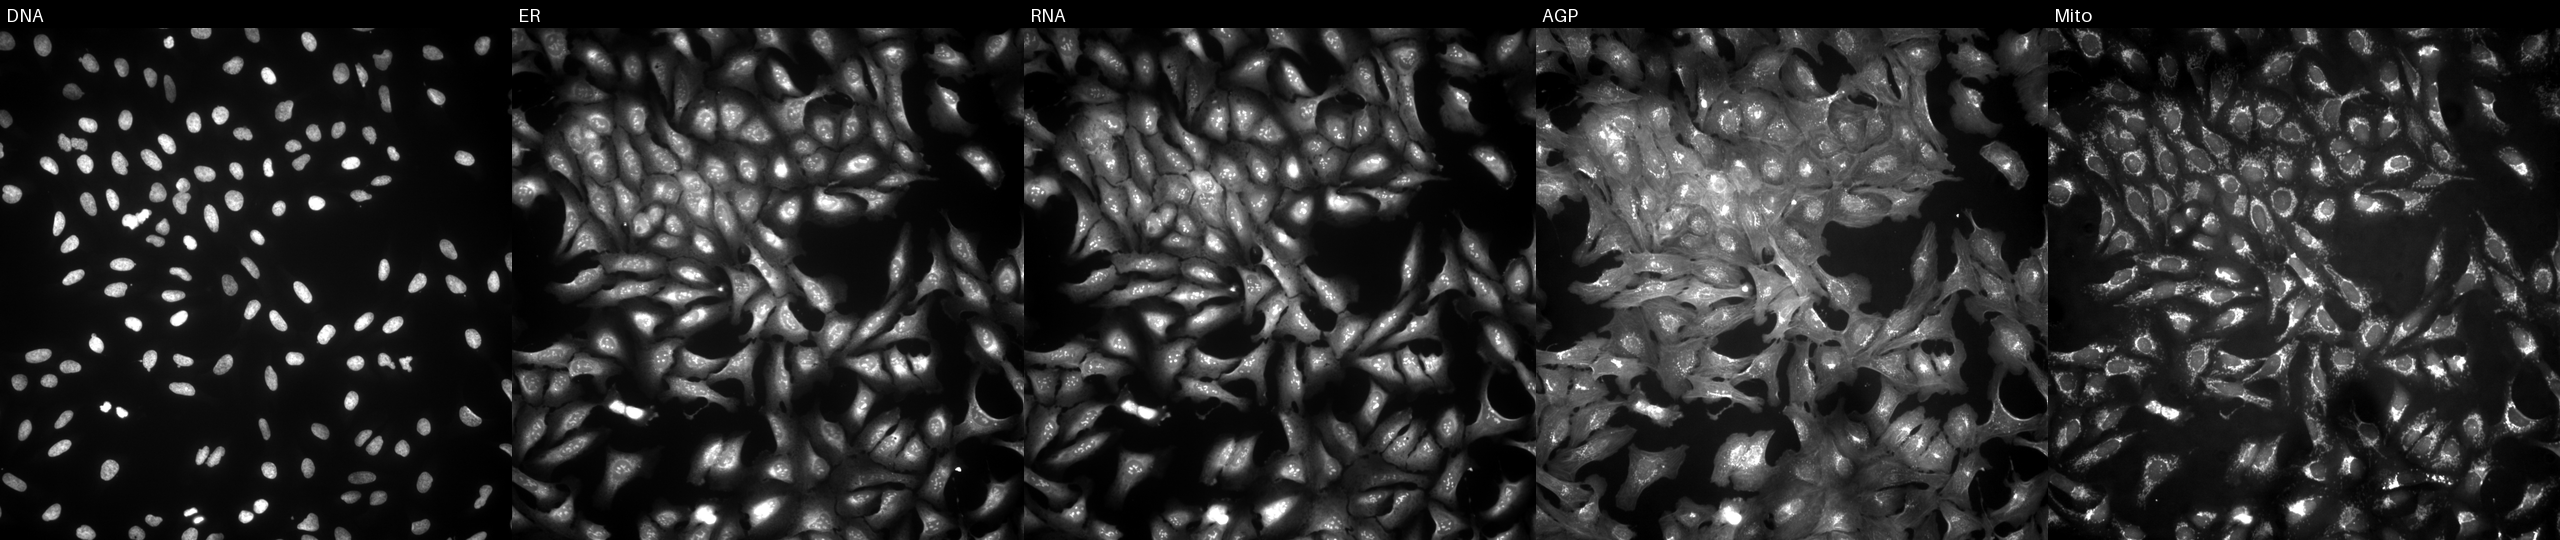
High-content fluorescence microscopy (Cell Painting). Cell line: U2OS. Perturbation: overexpressing CPB2 via ORF transduction. Panels show, left to right, DNA, ER, RNA, AGP, and Mito.